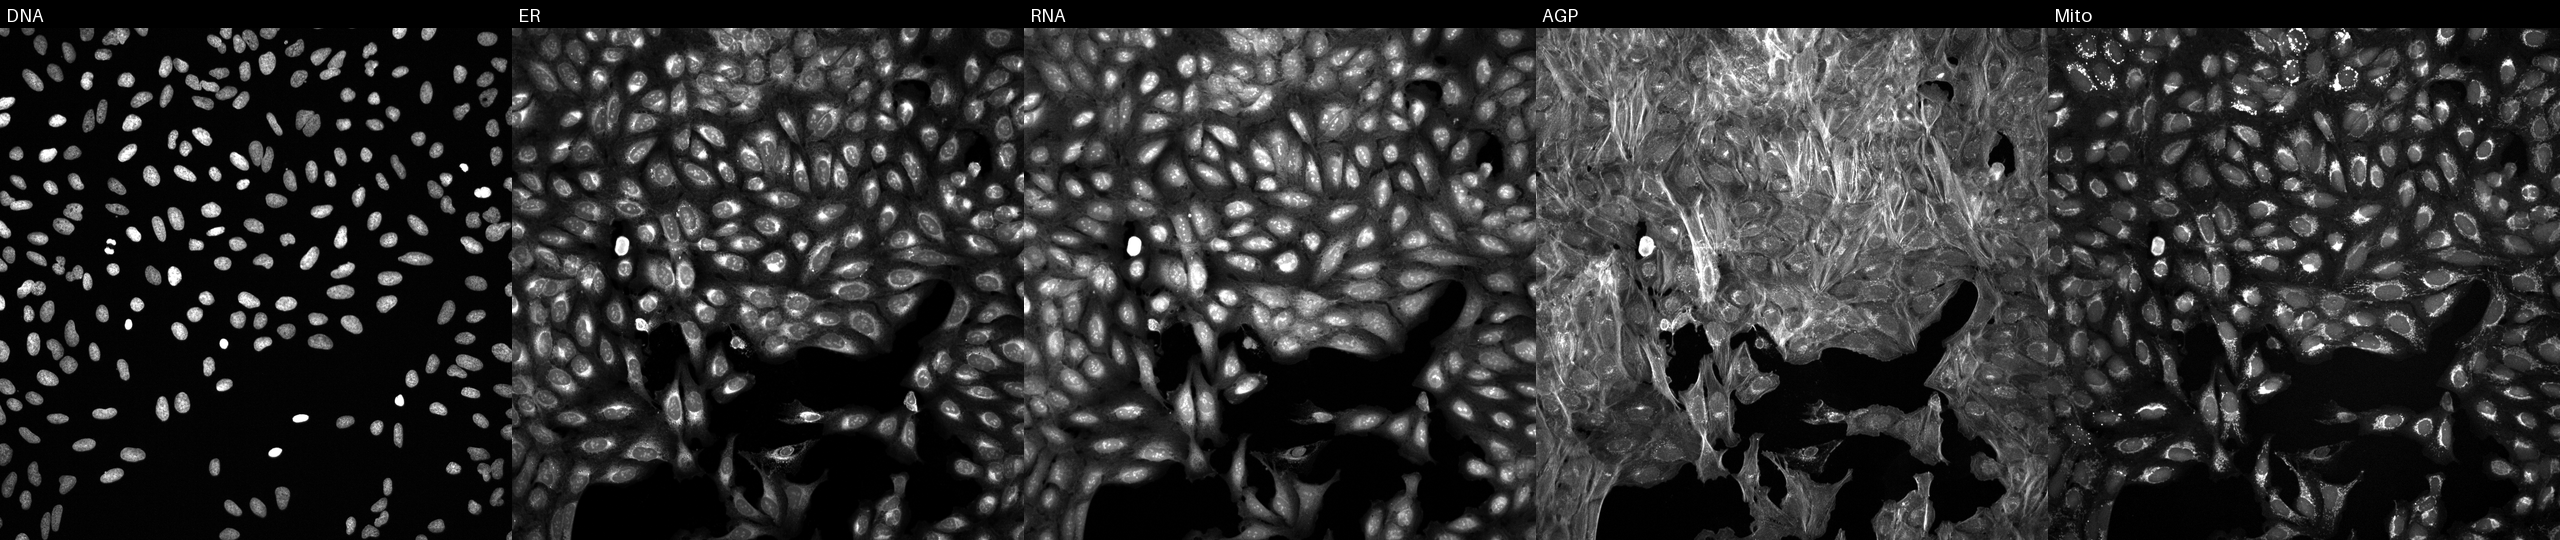
High-content fluorescence microscopy (Cell Painting). Cell line: U2OS. Perturbation: treated with a small-molecule compound (InChIKey HBUBKKRHXORPQB-UHFFFAOYSA-N). From left to right: DNA, ER, RNA, AGP, and Mito.